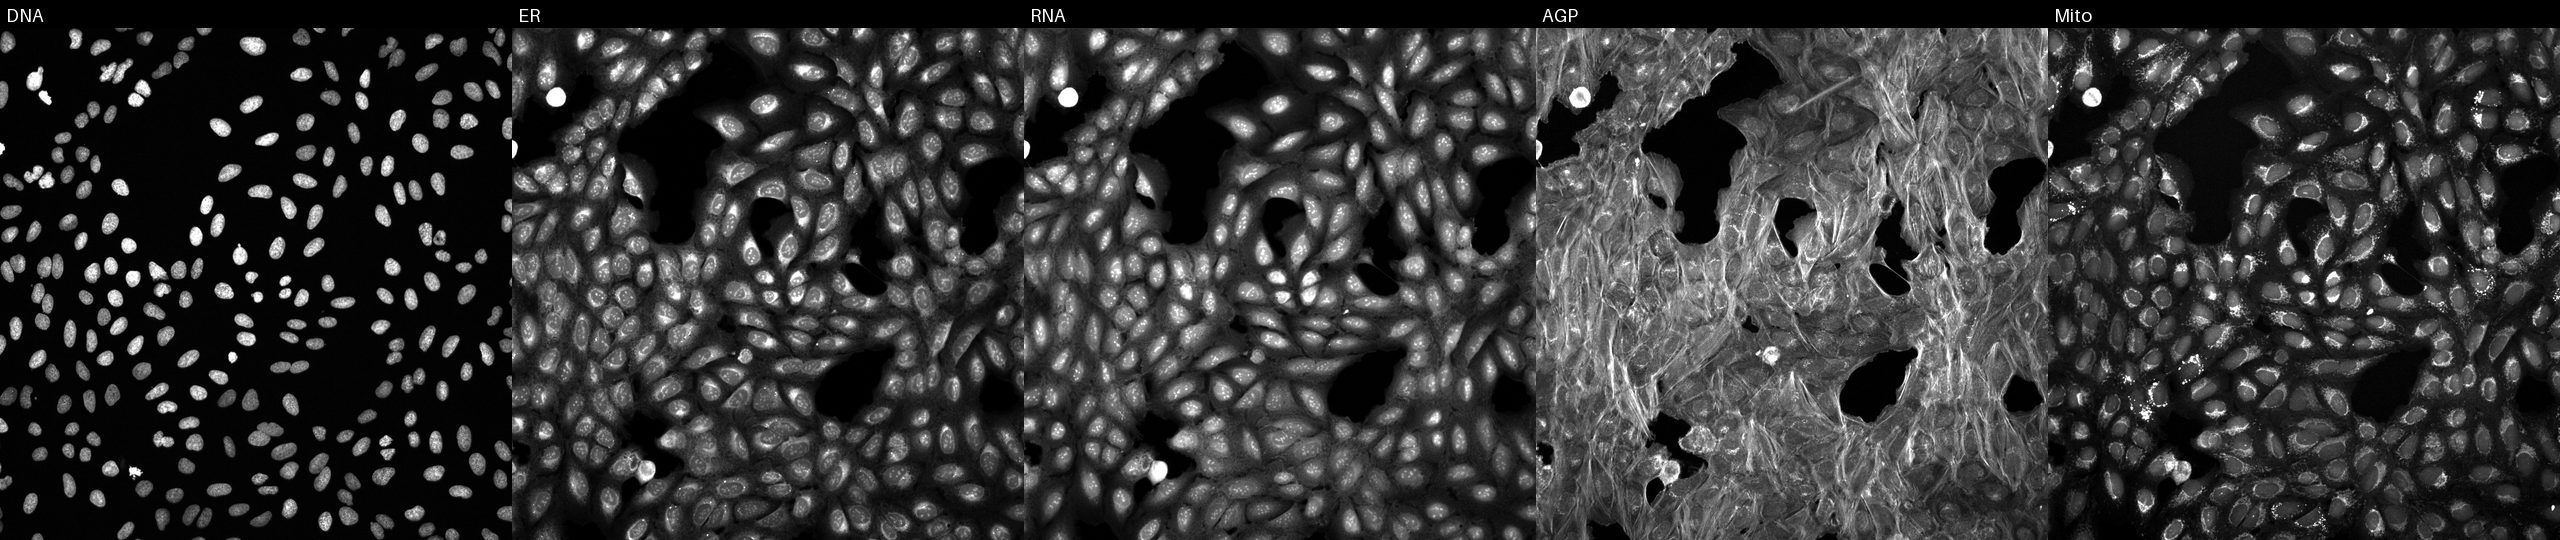
U2OS cells, Cell Painting assay, perturbed with a small-molecule compound. Panels show, left to right, Hoechst 33342, concanavalin A, SYTO 14, phalloidin and WGA, MitoTracker. Each panel is percentile-stretched 16-bit fluorescence.